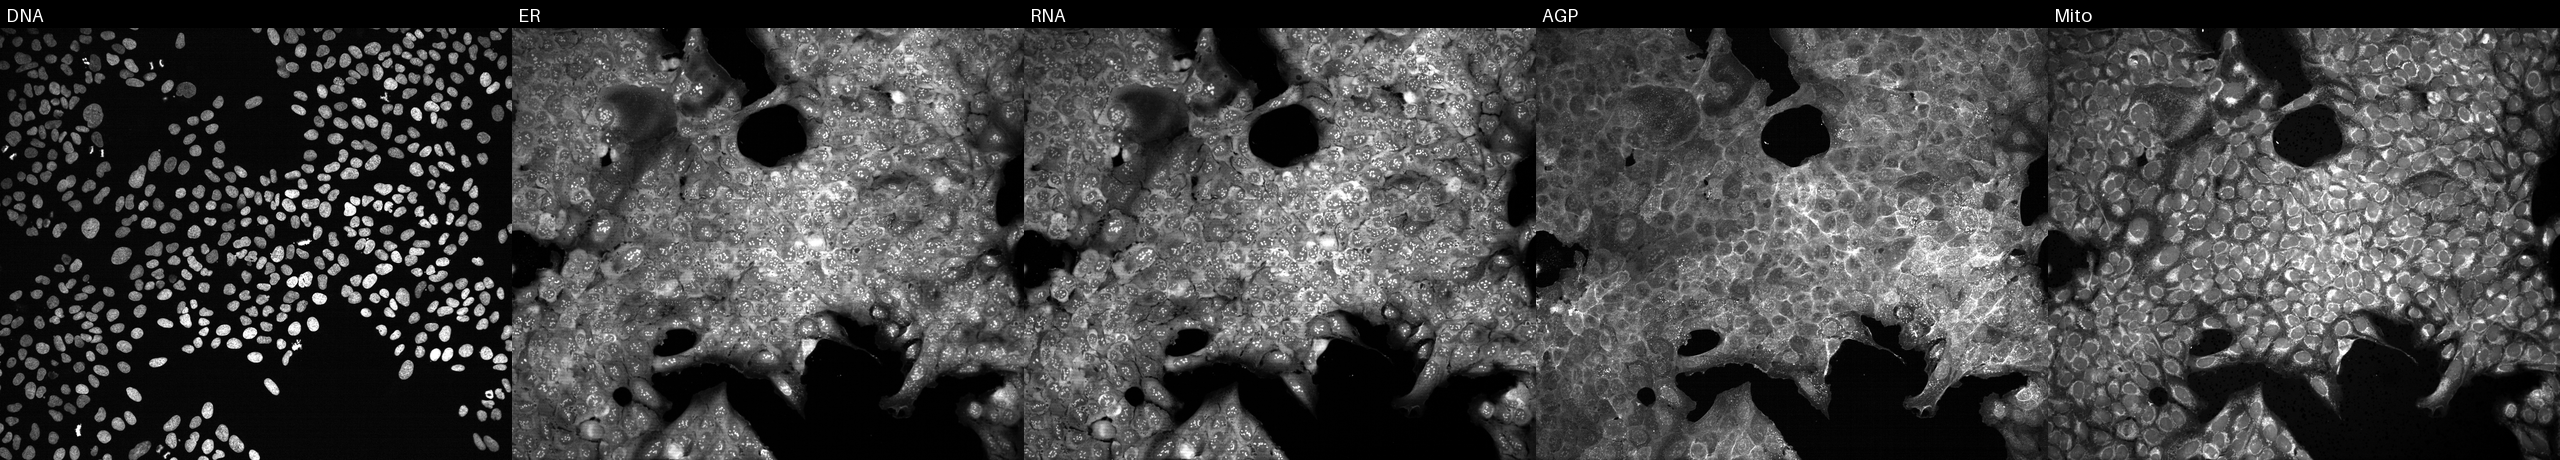
U2OS cells, Cell Painting assay, treated with LY2109761 (positive-control compound). Panels show, left to right, DNA, ER, RNA, AGP, and Mito. Each panel is percentile-stretched 16-bit fluorescence. Source 13, plate CP-CC9-R5-01, well F01.